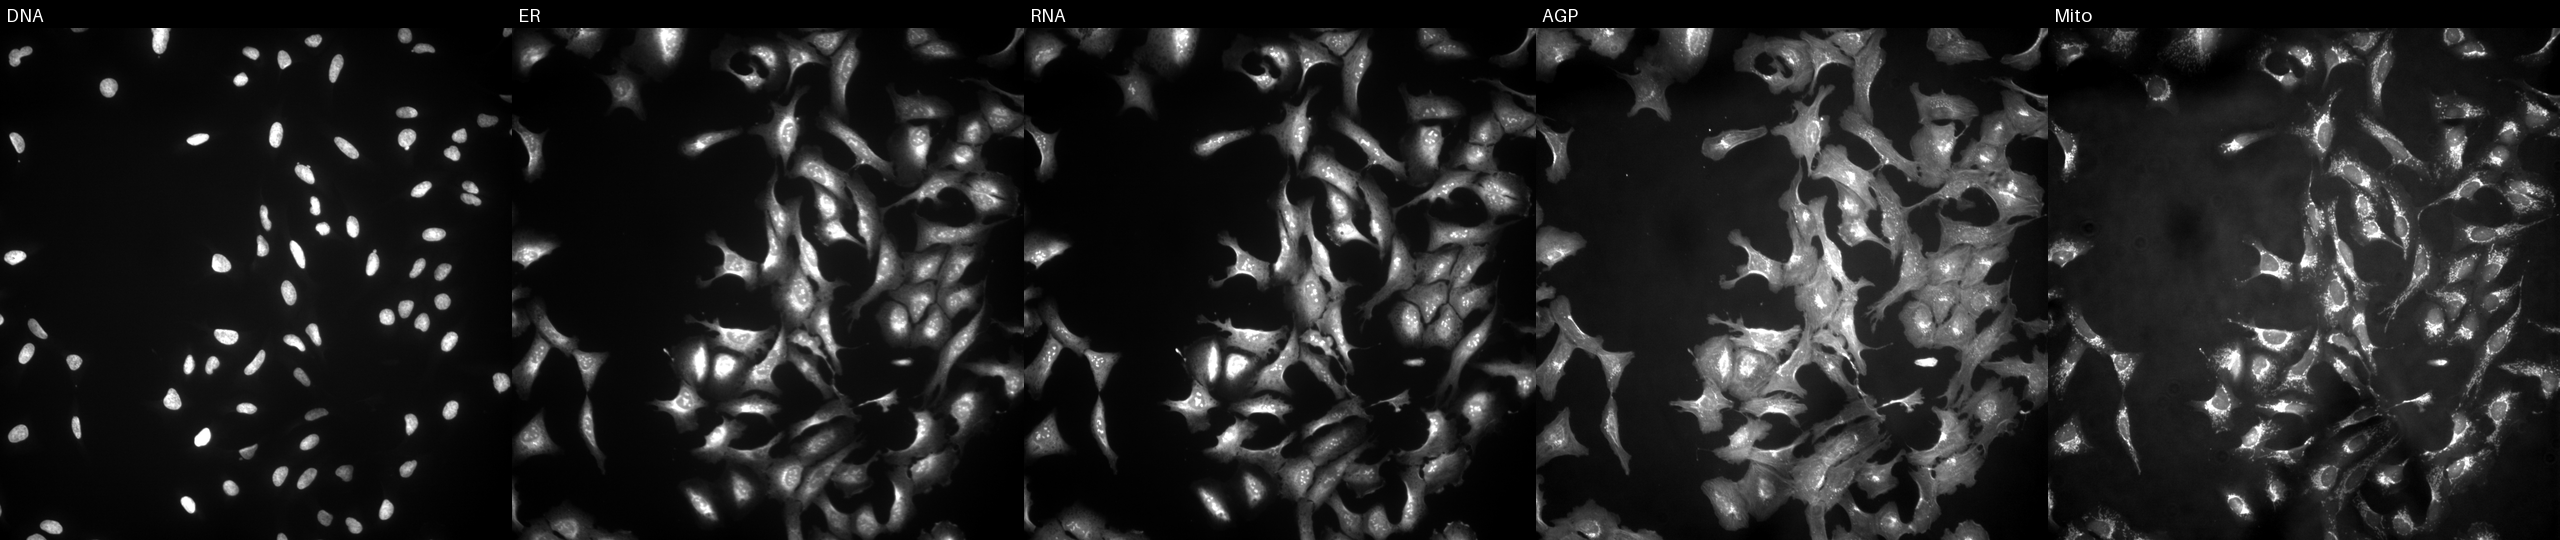
U2OS cells, Cell Painting assay, overexpressing CCPG1 via ORF transduction (JUMP id JCP2022_910587). From left to right: Hoechst 33342, concanavalin A, SYTO 14, phalloidin and WGA, MitoTracker. Each panel is percentile-stretched 16-bit fluorescence. Source 4, plate BR00123506, well N09.